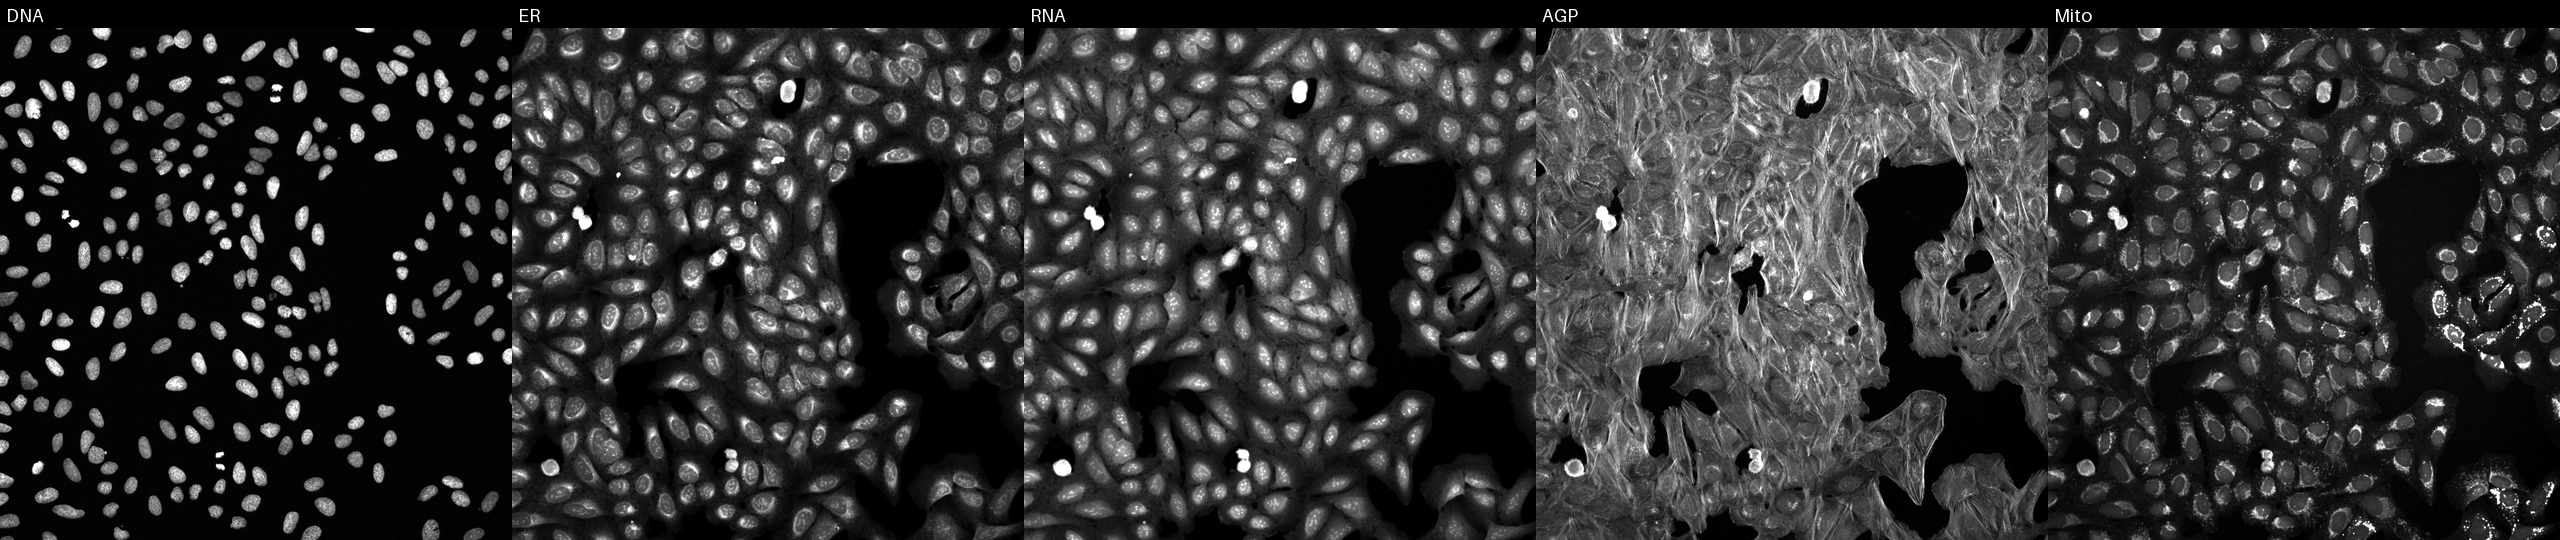
The five panels, left to right, show DNA (nuclei); ER (endoplasmic reticulum); RNA (nucleoli and cytoplasmic RNA); AGP (actin cytoskeleton, Golgi, and plasma membrane); Mito (mitochondria). U2OS osteosarcoma cells treated with a small-molecule compound. Cell Painting assay, JUMP-CP dataset. Source 6, plate 110000293083, well L06.